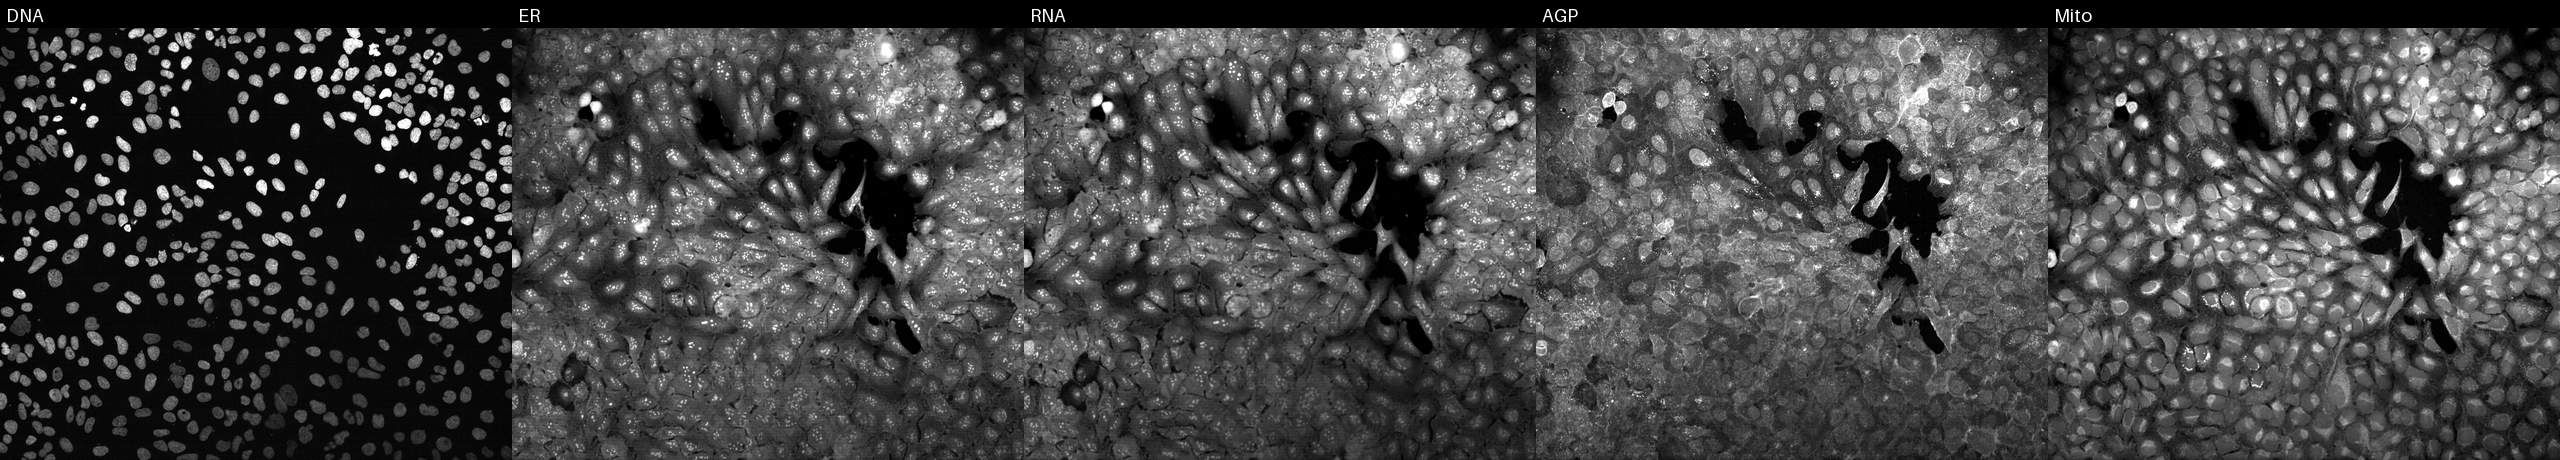
Five-channel Cell Painting image of U2OS cells CRISPR-edited to disrupt UCP1. The five panels, left to right, show DNA (nuclei); ER (endoplasmic reticulum); RNA (nucleoli and cytoplasmic RNA); AGP (actin cytoskeleton, Golgi, and plasma membrane); Mito (mitochondria).